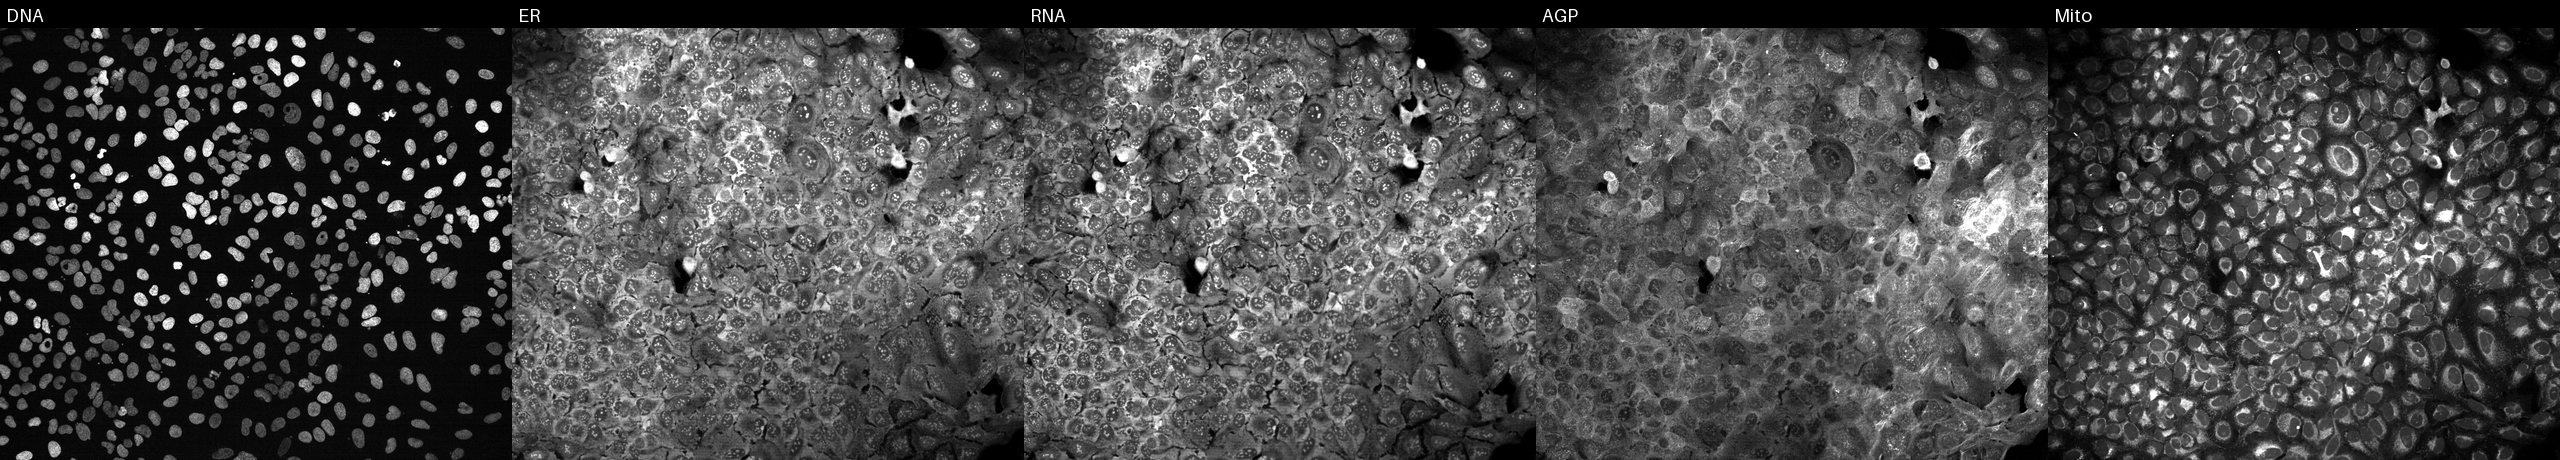
High-content fluorescence microscopy (Cell Painting). Cell line: U2OS. Perturbation: CRISPR-edited to disrupt CYP4Z1 (JUMP id JCP2022_801659). From left to right: Hoechst 33342, concanavalin A, SYTO 14, phalloidin and WGA, MitoTracker. Source 13, plate CP-CC9-R2-01, well O16.